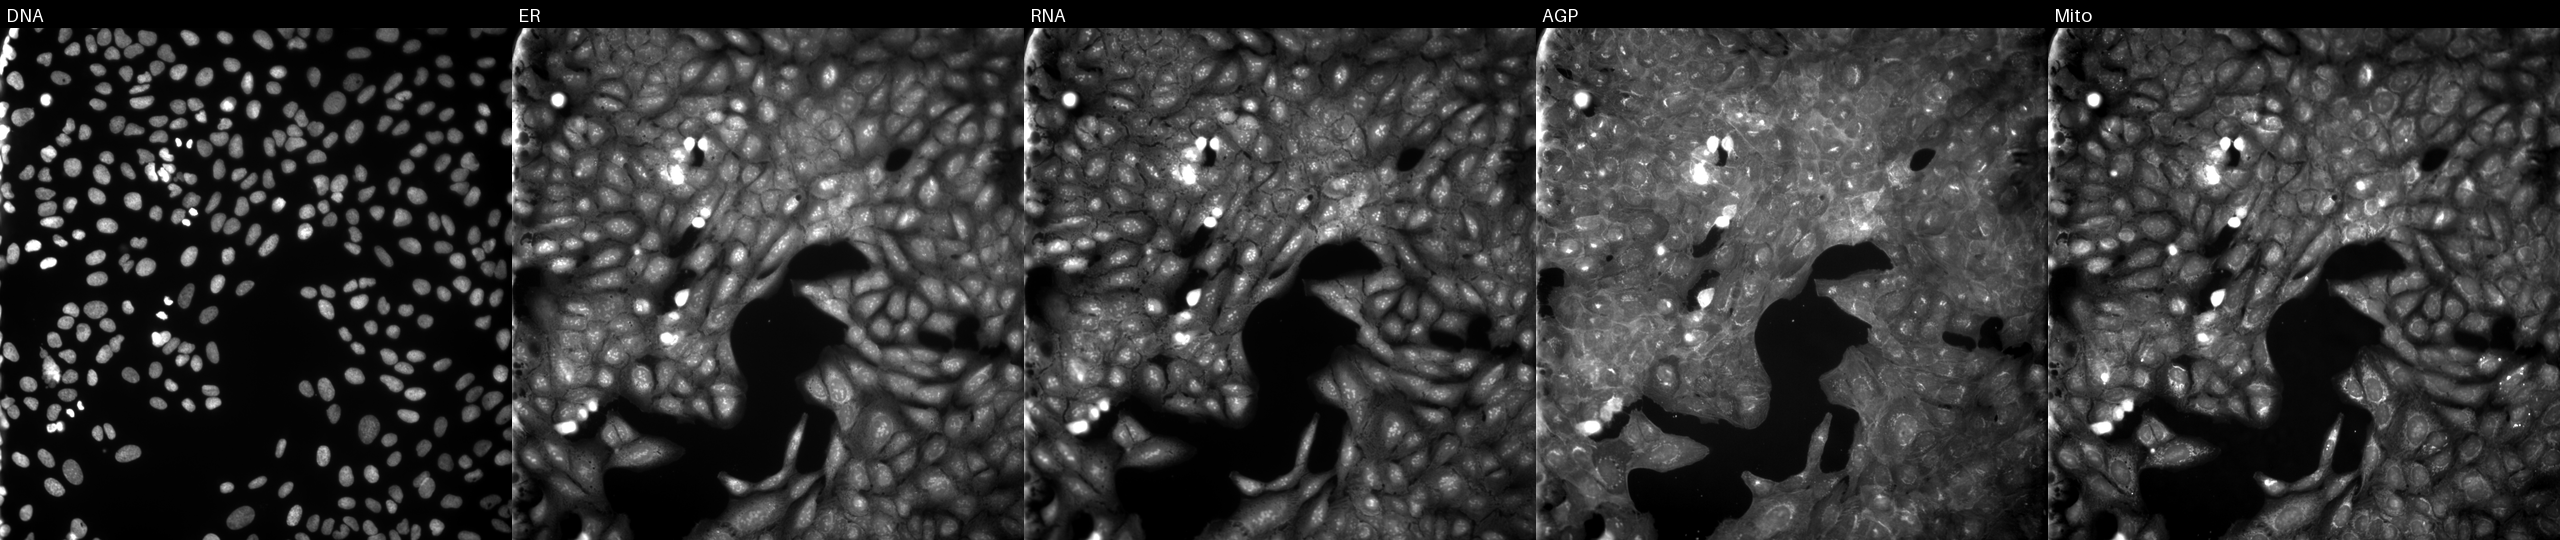
This image strip shows the five Cell Painting channels for a single field of U2OS cells exposed to a small-molecule compound (InChIKey KZCLSHSJZWDIOR-UHFFFAOYSA-N) (JUMP id JCP2022_047912). The five panels, left to right, show Hoechst 33342, concanavalin A, SYTO 14, phalloidin and WGA, MitoTracker.